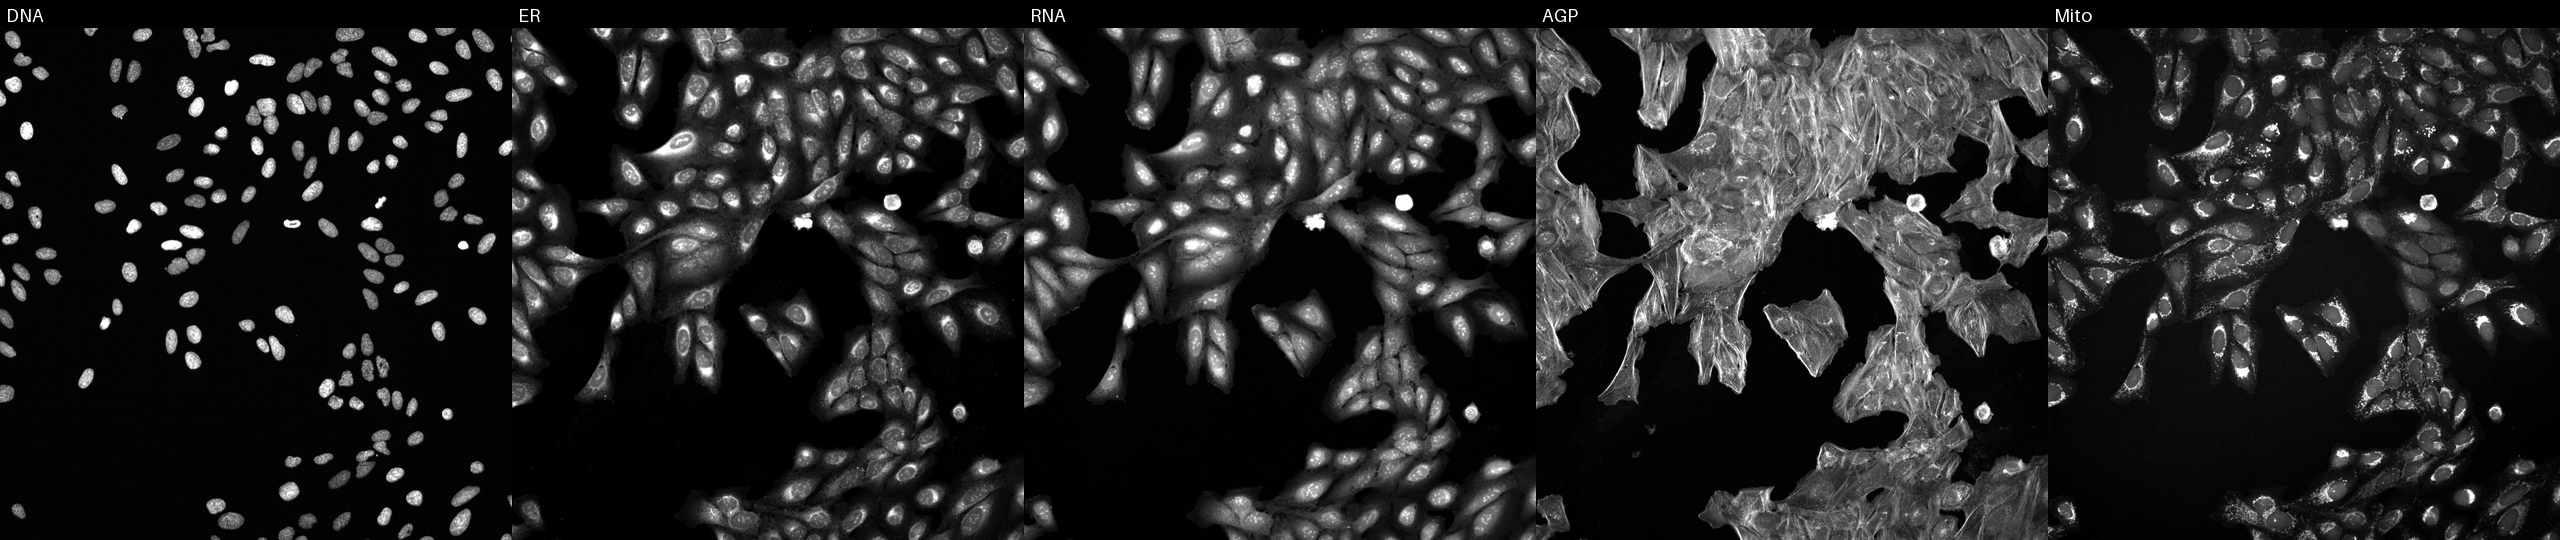
U2OS cells, Cell Painting assay, treated with a small-molecule compound (InChIKey UNNNGKMVUBPMNP-UHFFFAOYSA-N) (JUMP id JCP2022_090354). Panels show, left to right, DNA (nuclei); ER (endoplasmic reticulum); RNA (nucleoli and cytoplasmic RNA); AGP (actin cytoskeleton, Golgi, and plasma membrane); Mito (mitochondria). Each panel is percentile-stretched 16-bit fluorescence.